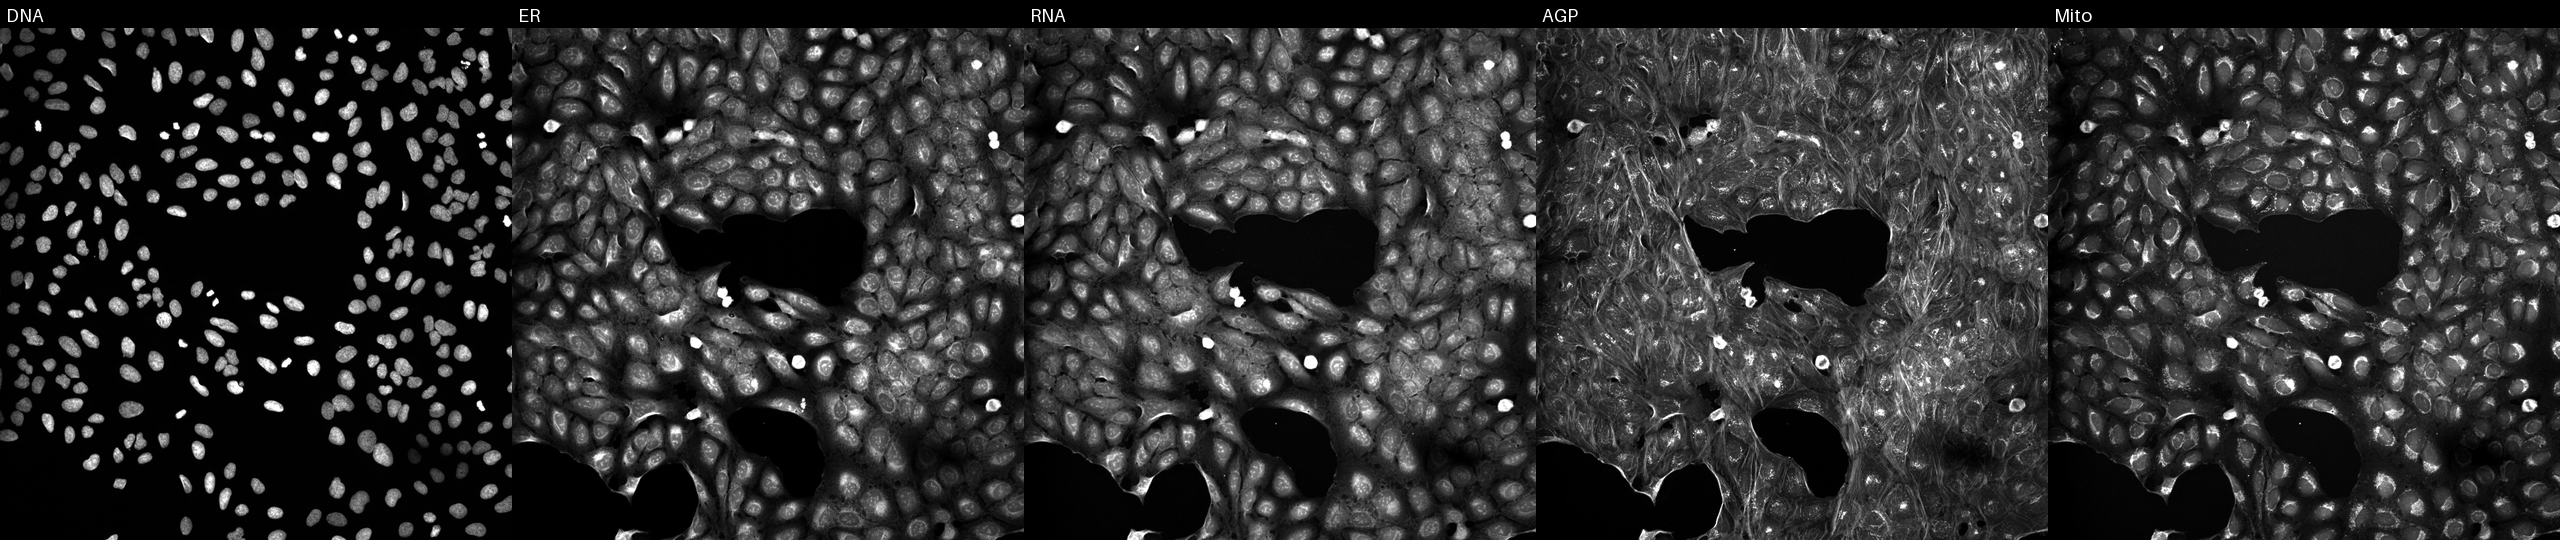
High-content fluorescence microscopy (Cell Painting). Cell line: U2OS. Perturbation: treated with DMSO vehicle only (negative control) (JUMP id JCP2022_033924). The five panels, left to right, show DNA, ER, RNA, AGP, and Mito.